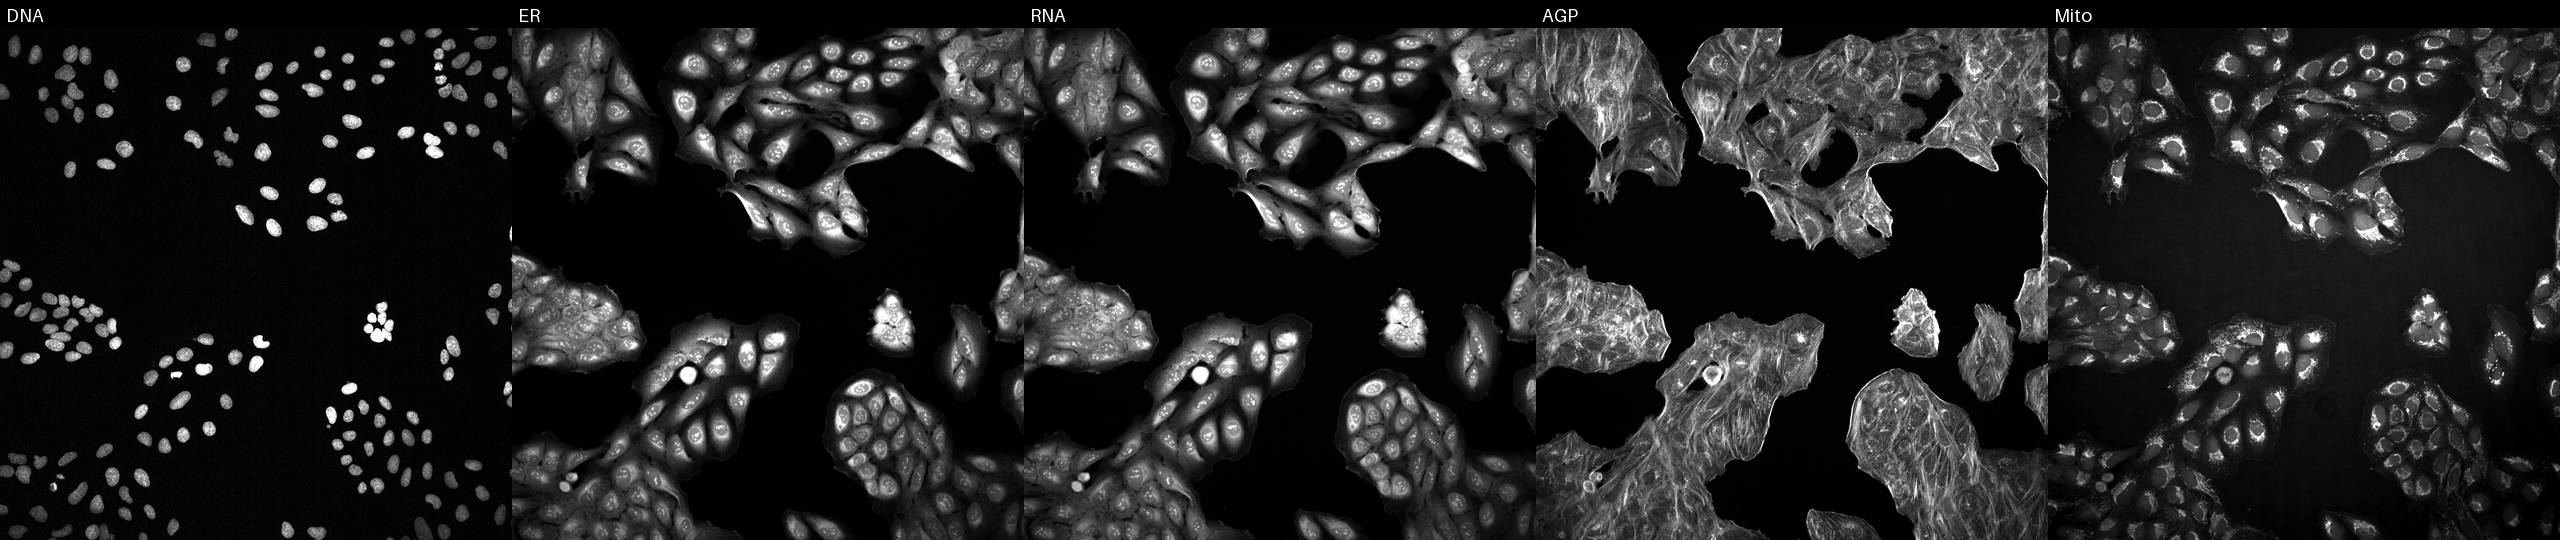
The five panels, left to right, show DNA (nuclei); ER (endoplasmic reticulum); RNA (nucleoli and cytoplasmic RNA); AGP (actin cytoskeleton, Golgi, and plasma membrane); Mito (mitochondria). U2OS osteosarcoma cells with an unidentified perturbation (not annotated in JUMP metadata). Cell Painting assay, JUMP-CP dataset.